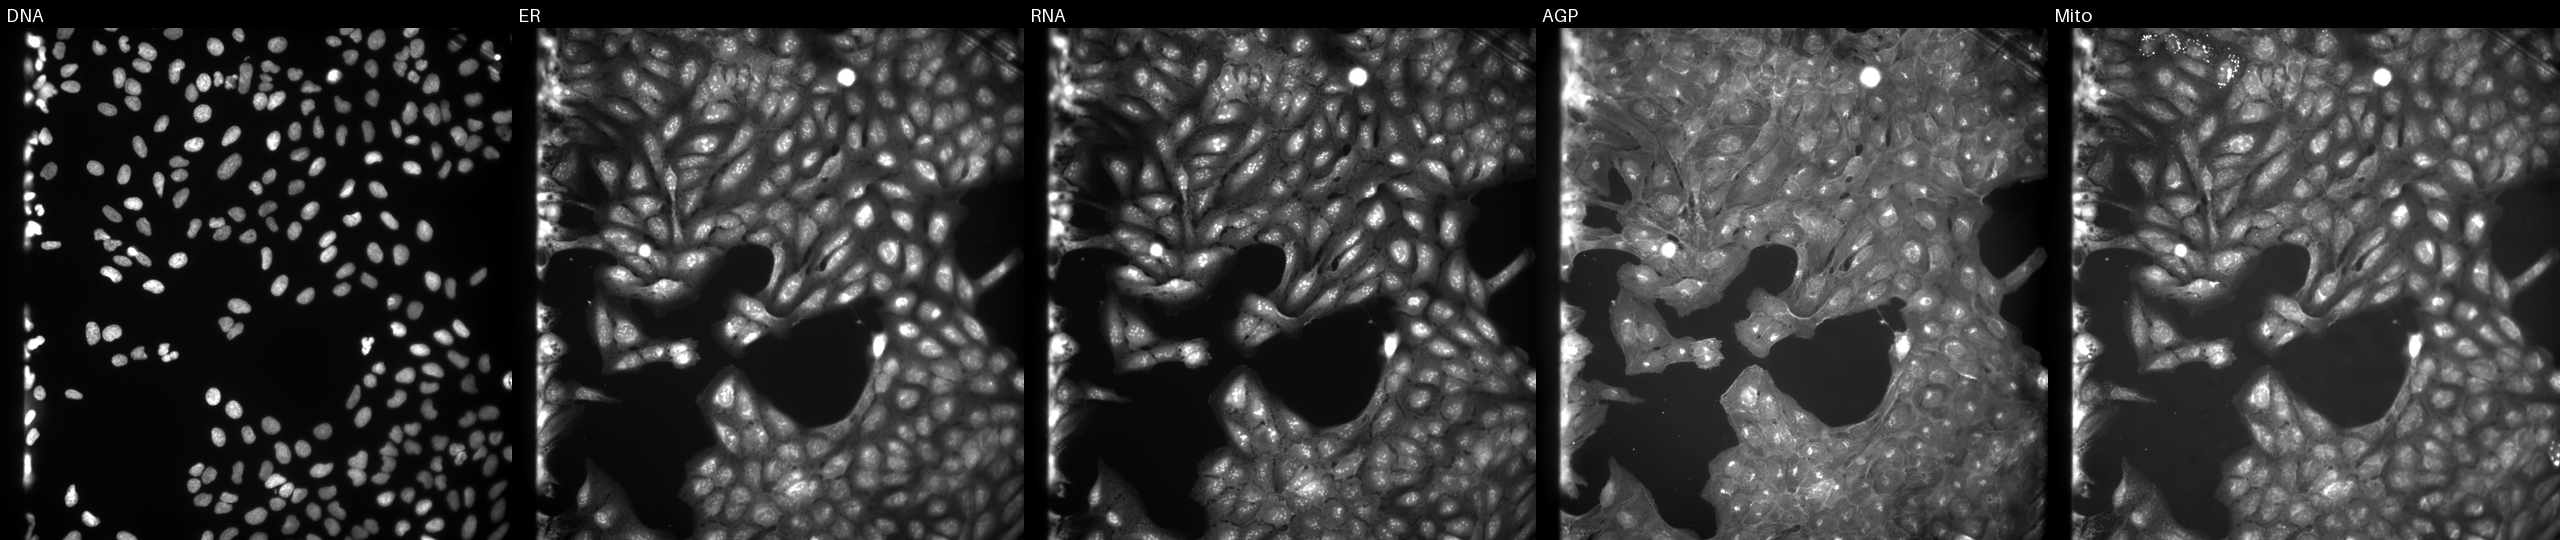
JUMP Cell Painting — COMPOUND plate. U2OS cells treated with a small-molecule compound (JUMP id JCP2022_071152). The five panels, left to right, show DNA, ER, RNA, AGP, and Mito.